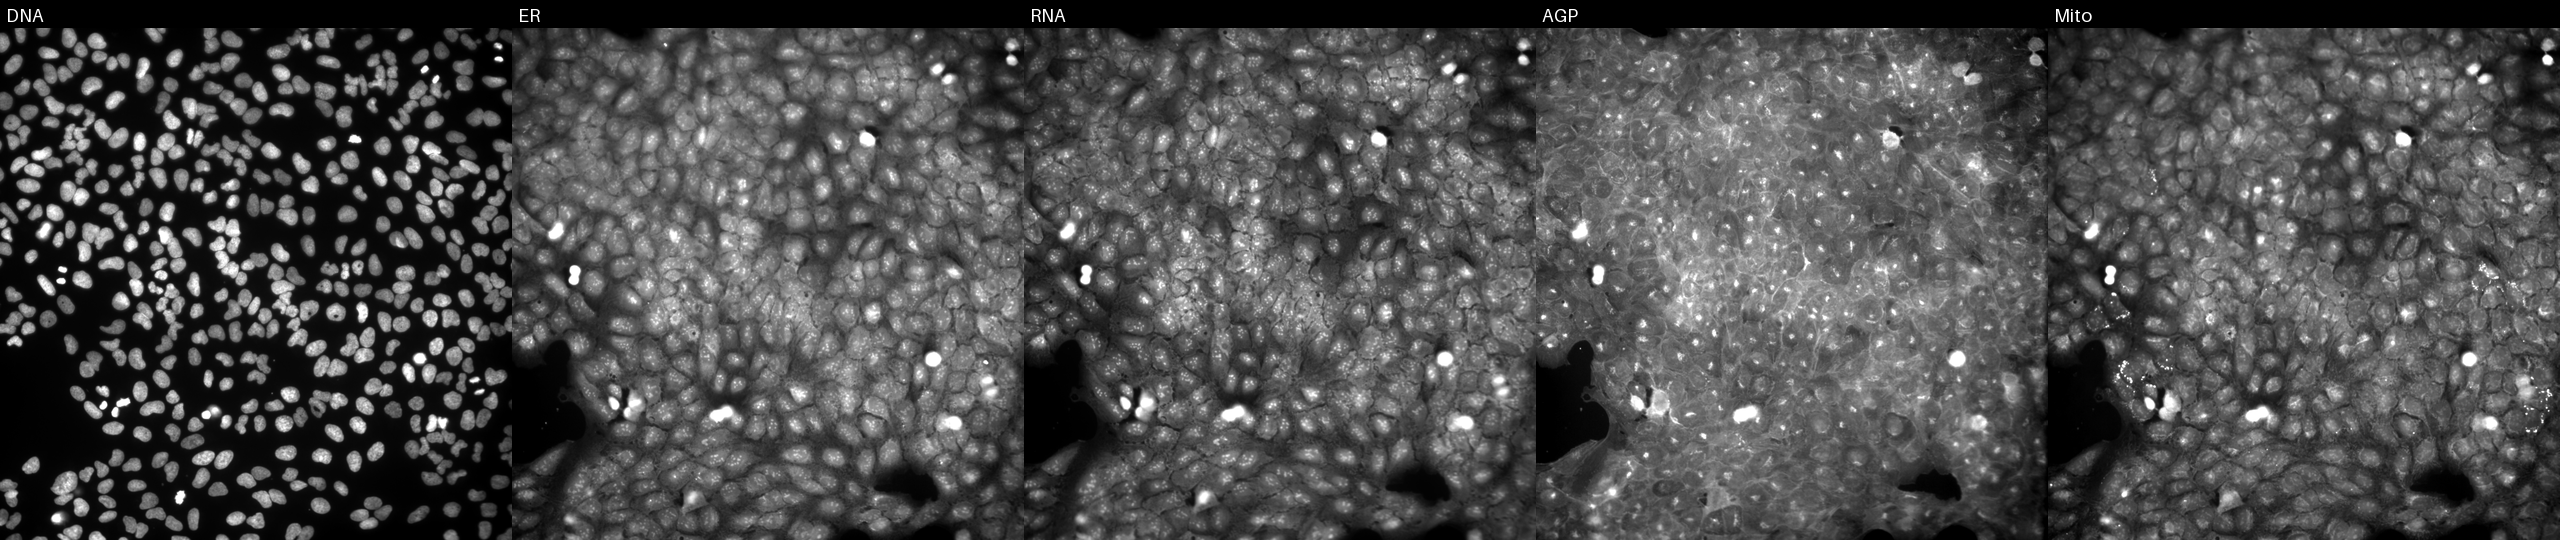
Panels show, left to right, DNA, ER, RNA, AGP, and Mito. U2OS osteosarcoma cells treated with a small-molecule compound (JUMP id JCP2022_024787). Cell Painting assay, JUMP-CP dataset. Source 9, plate GR00003382, well Y33.